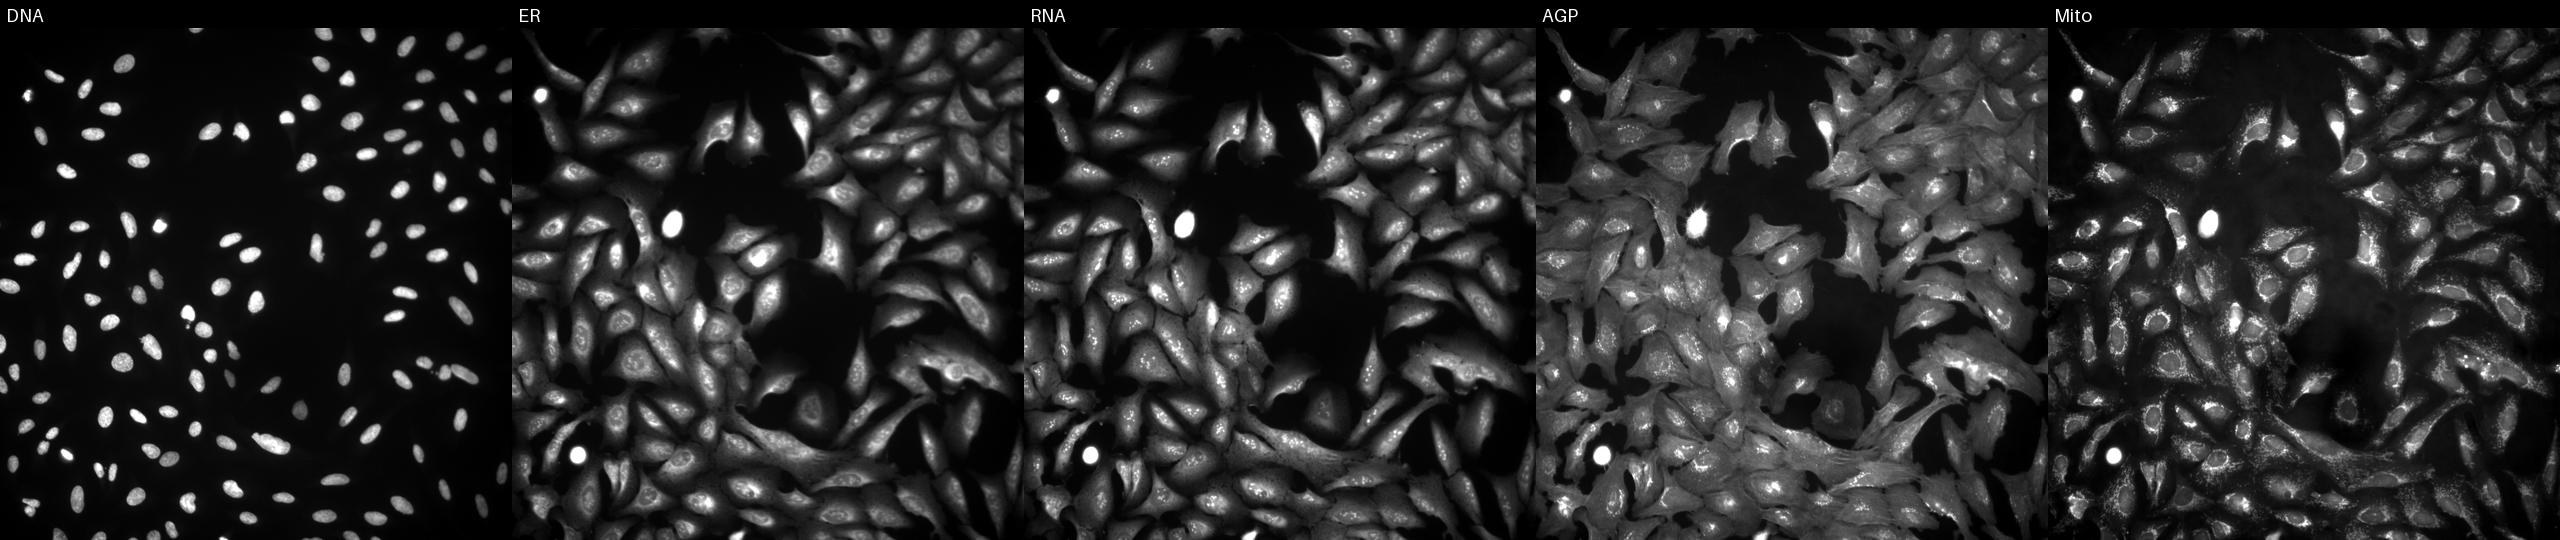
Panels show, left to right, DNA (nuclei); ER (endoplasmic reticulum); RNA (nucleoli and cytoplasmic RNA); AGP (actin cytoskeleton, Golgi, and plasma membrane); Mito (mitochondria). U2OS osteosarcoma cells with FCRL2 overexpressed (ORF). Cell Painting assay, JUMP-CP dataset. Source 4, plate BR00124790, well F18.